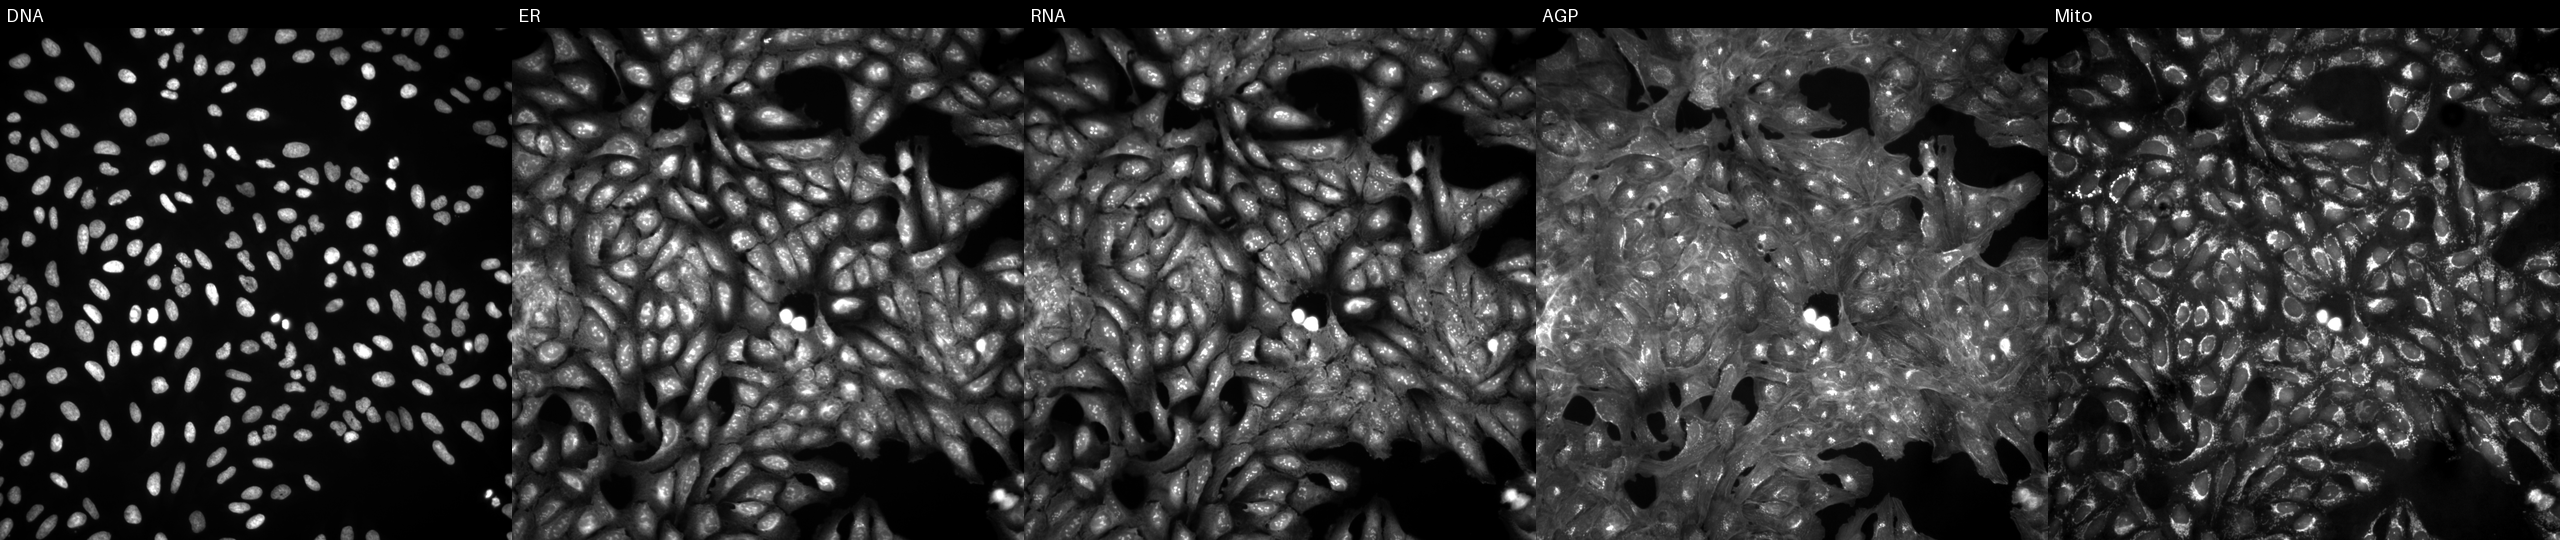
U2OS cells, Cell Painting assay, untreated (empty-well control) (JUMP id JCP2022_999999). From left to right: DNA, ER, RNA, AGP, and Mito. Each panel is percentile-stretched 16-bit fluorescence.